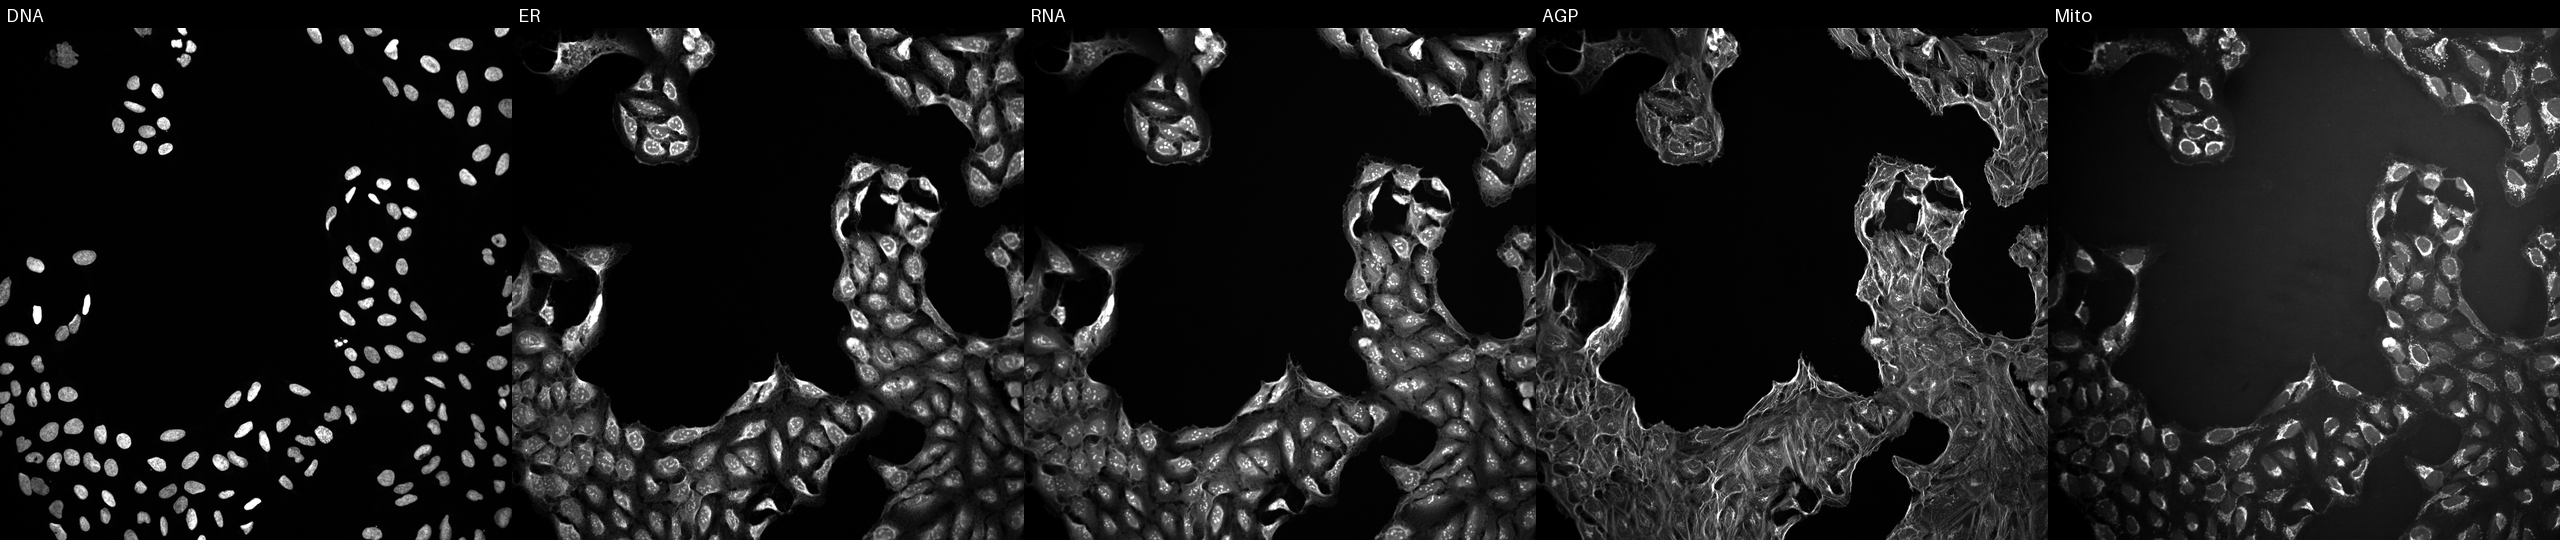
This image strip shows the five Cell Painting channels for a single field of U2OS cells exposed to a small-molecule compound (InChIKey KAQKFAOMNZTLHT-UHFFFAOYSA-N) (JUMP id JCP2022_043332). Panels show, left to right, DNA, ER, RNA, AGP, and Mito. Source 10, plate Dest210727-153003, well L21.